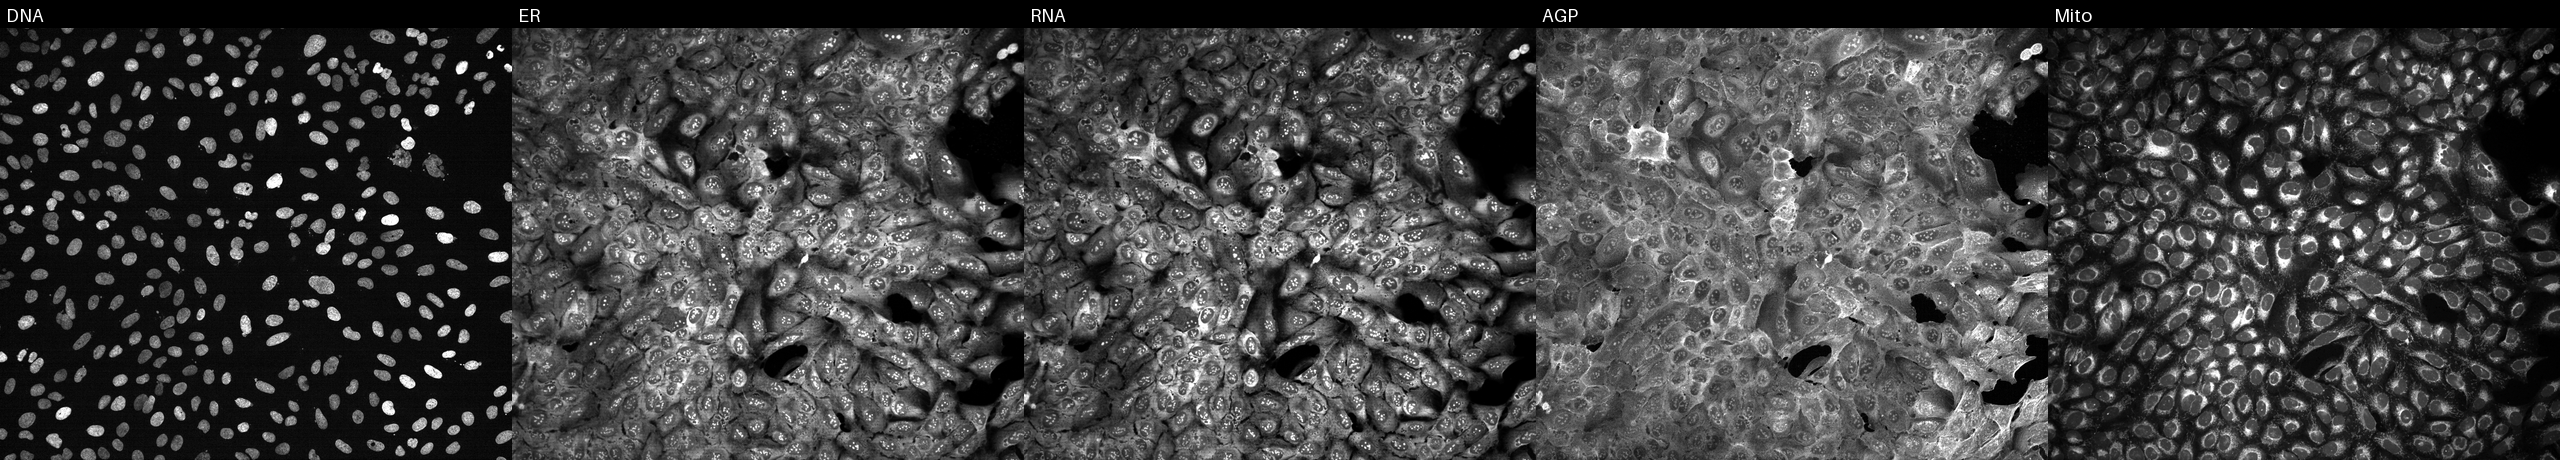
U2OS cells, Cell Painting assay, following CRISPR knockout of ANXA9. Channels (left→right): DNA, ER, RNA, AGP, and Mito. Each panel is percentile-stretched 16-bit fluorescence.